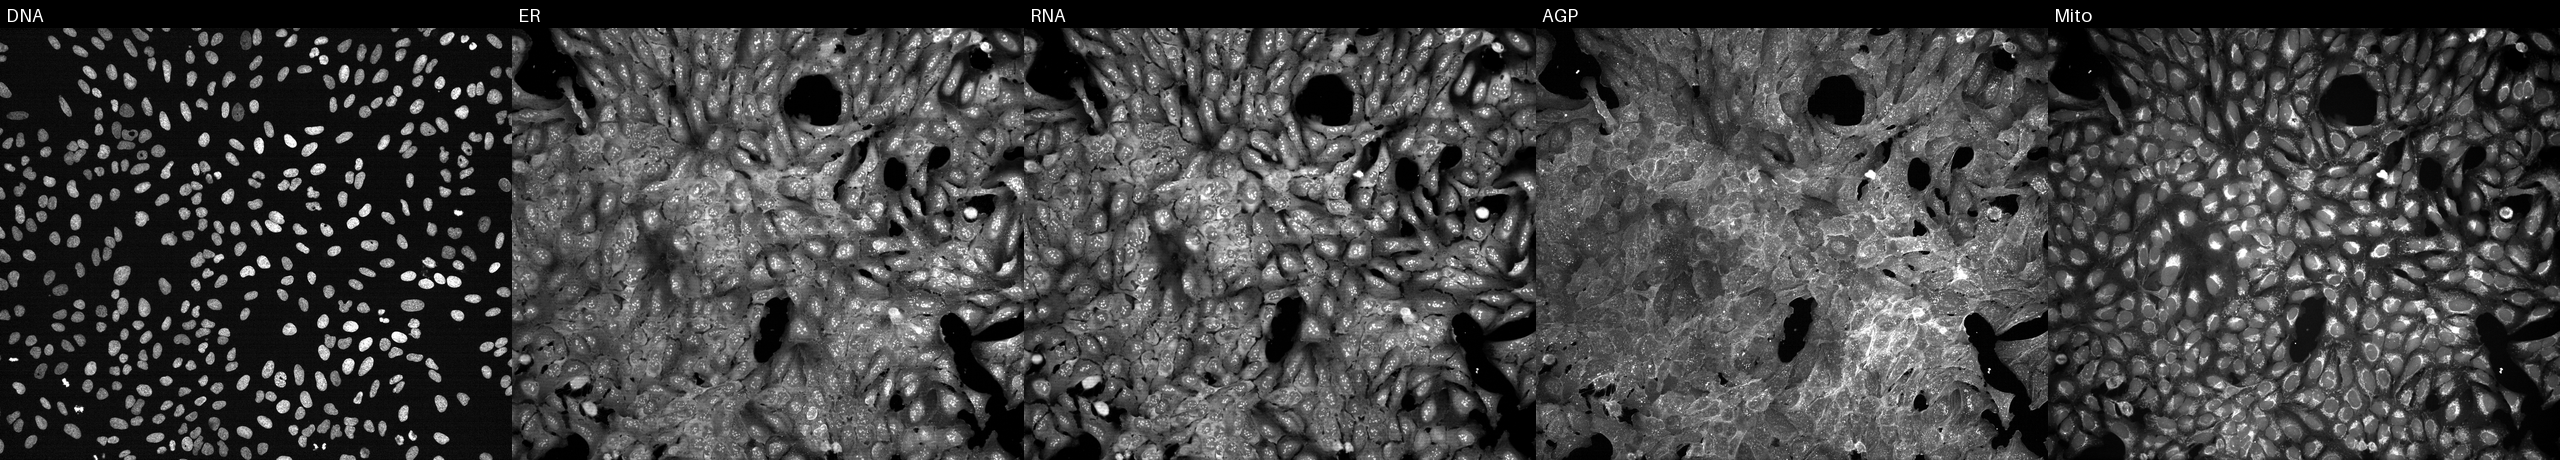
Panels show, left to right, Hoechst 33342, concanavalin A, SYTO 14, phalloidin and WGA, MitoTracker. U2OS osteosarcoma cells exposed to a small-molecule compound (InChIKey ZMUSCGJNJYXJBP-UHFFFAOYSA-N). Cell Painting assay, JUMP-CP dataset.